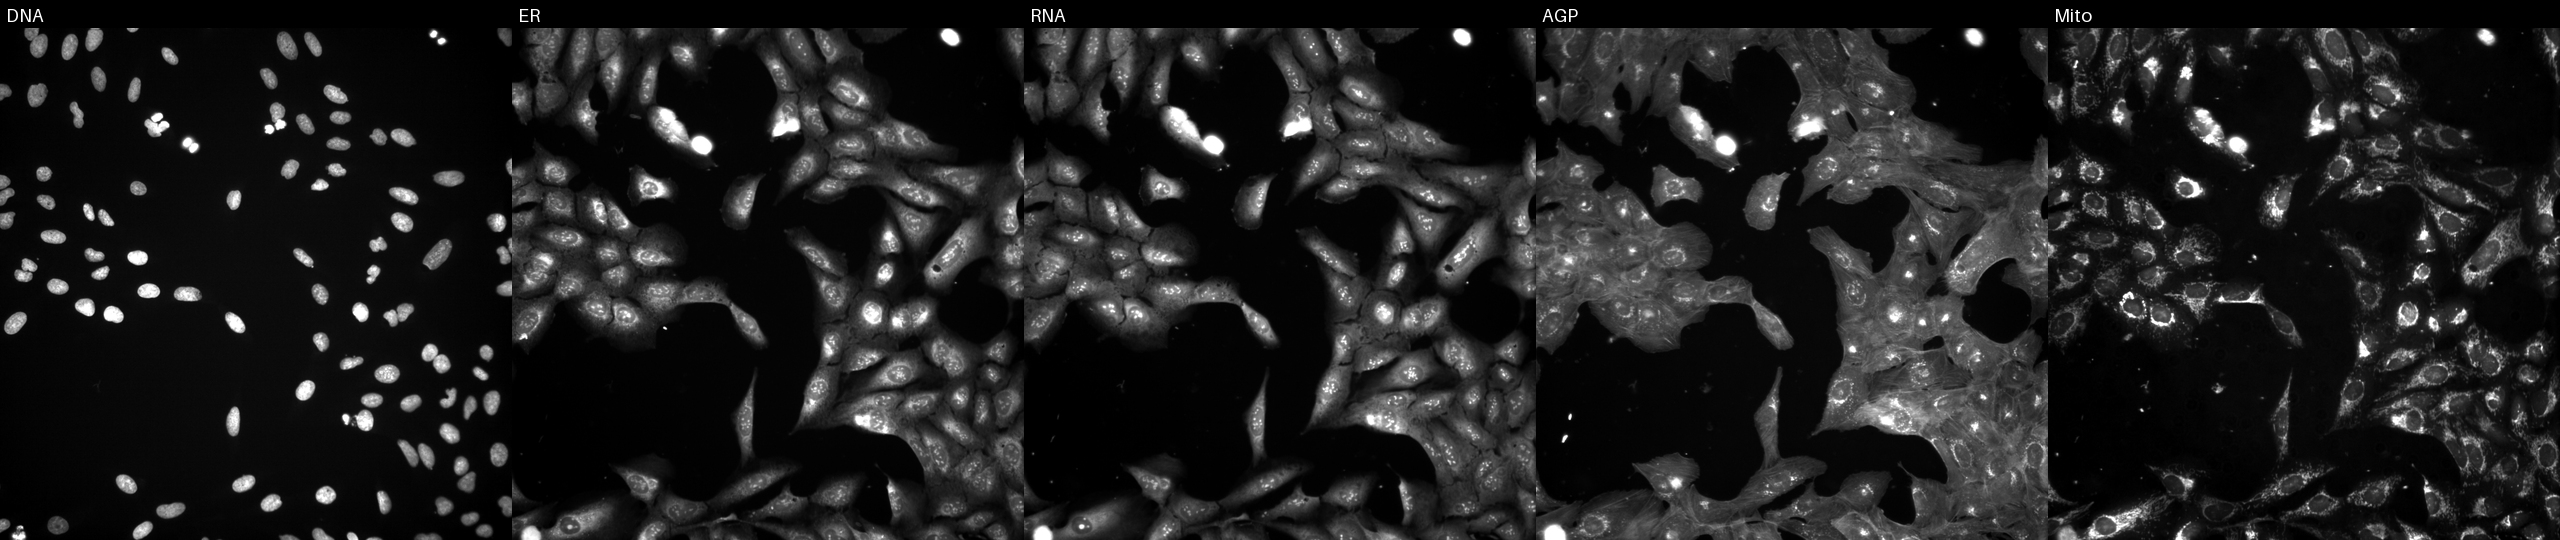
Panels show, left to right, DNA, ER, RNA, AGP, and Mito. U2OS osteosarcoma cells treated with a small-molecule compound (JUMP id JCP2022_036614). Cell Painting assay, JUMP-CP dataset. Source 3, plate JCPQC052, well L05.